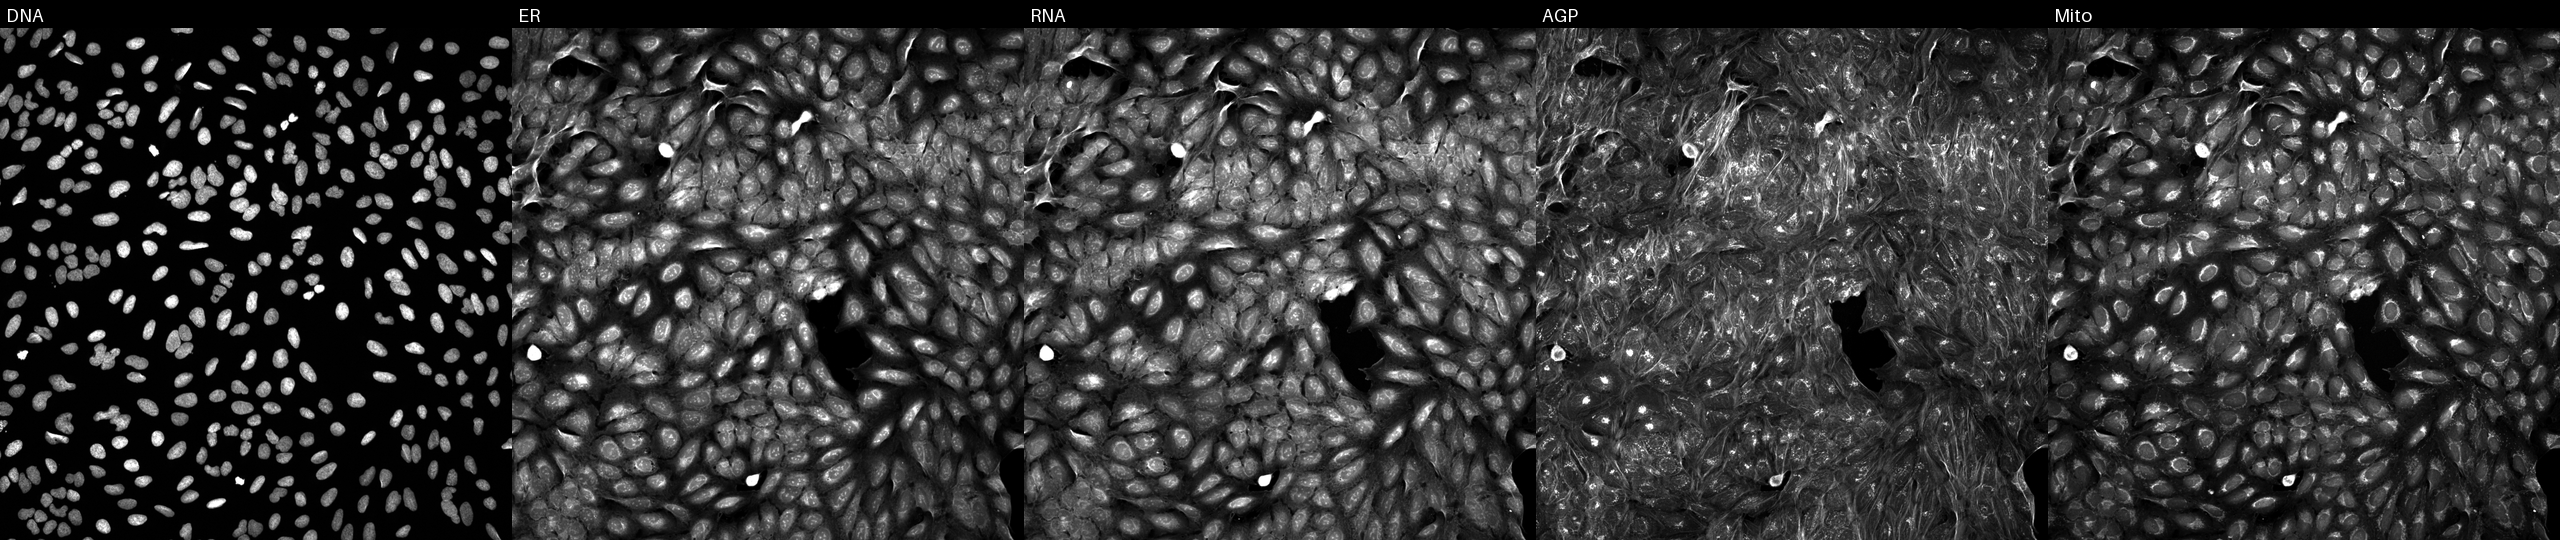
High-content fluorescence microscopy (Cell Painting). Cell line: U2OS. Perturbation: perturbed with a small-molecule compound (JUMP id JCP2022_069245). Panels show, left to right, DNA, ER, RNA, AGP, and Mito. Source 5, plate APTJUM105, well K06.